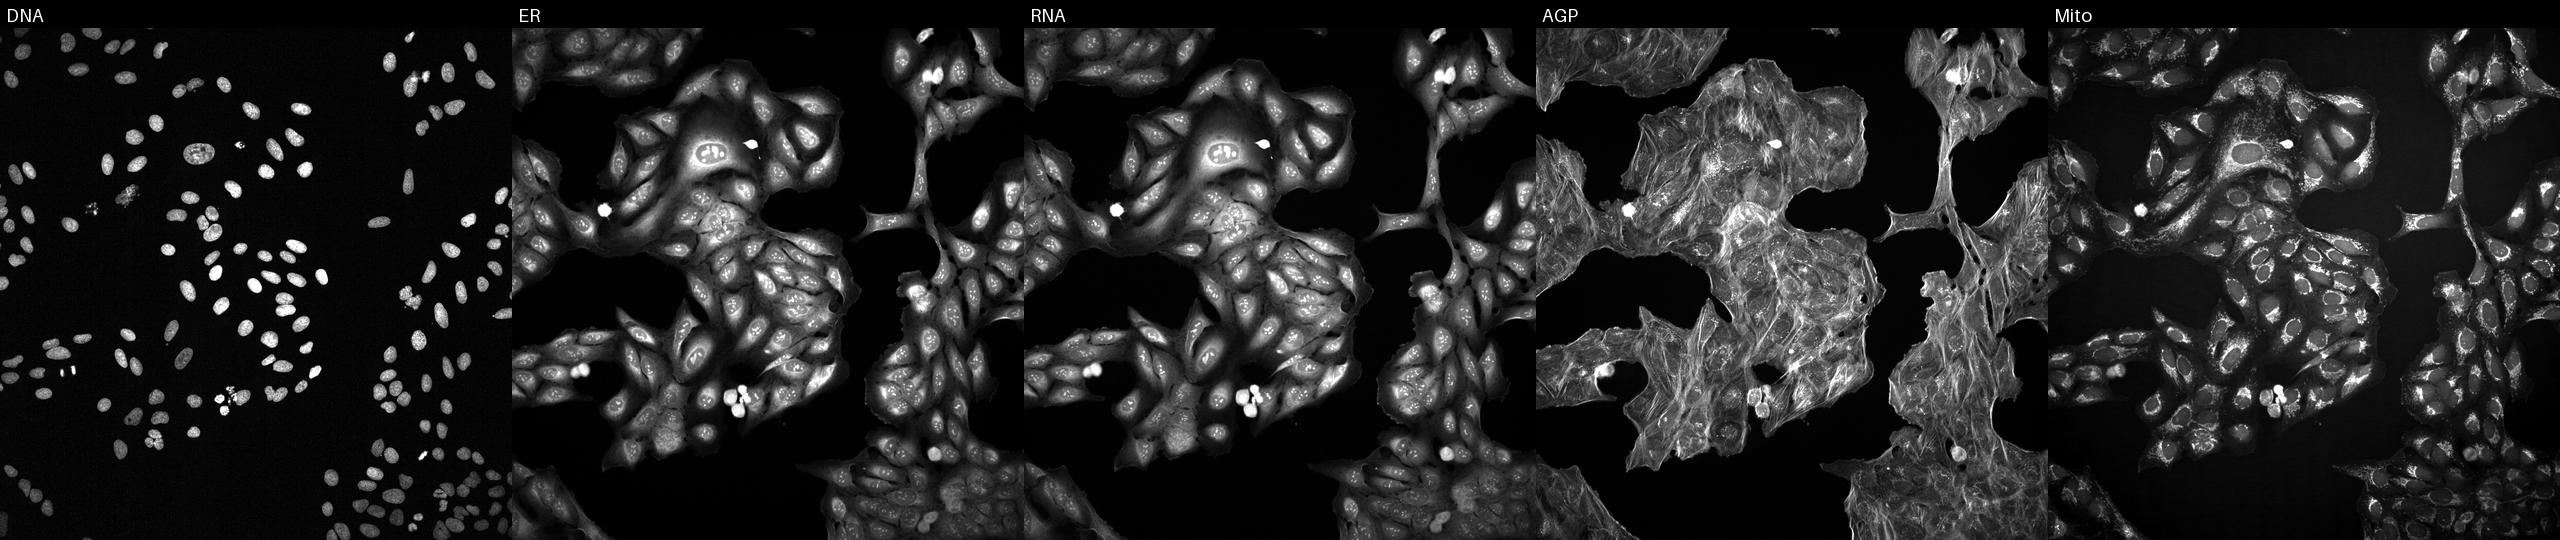
Five-channel Cell Painting image of U2OS cells perturbed with a small-molecule compound [SMILES: CN1CCCC1c1cccnc1]. Channels (left→right): DNA (nuclei); ER (endoplasmic reticulum); RNA (nucleoli and cytoplasmic RNA); AGP (actin cytoskeleton, Golgi, and plasma membrane); Mito (mitochondria). Source 2, plate 1053600674, well P02.